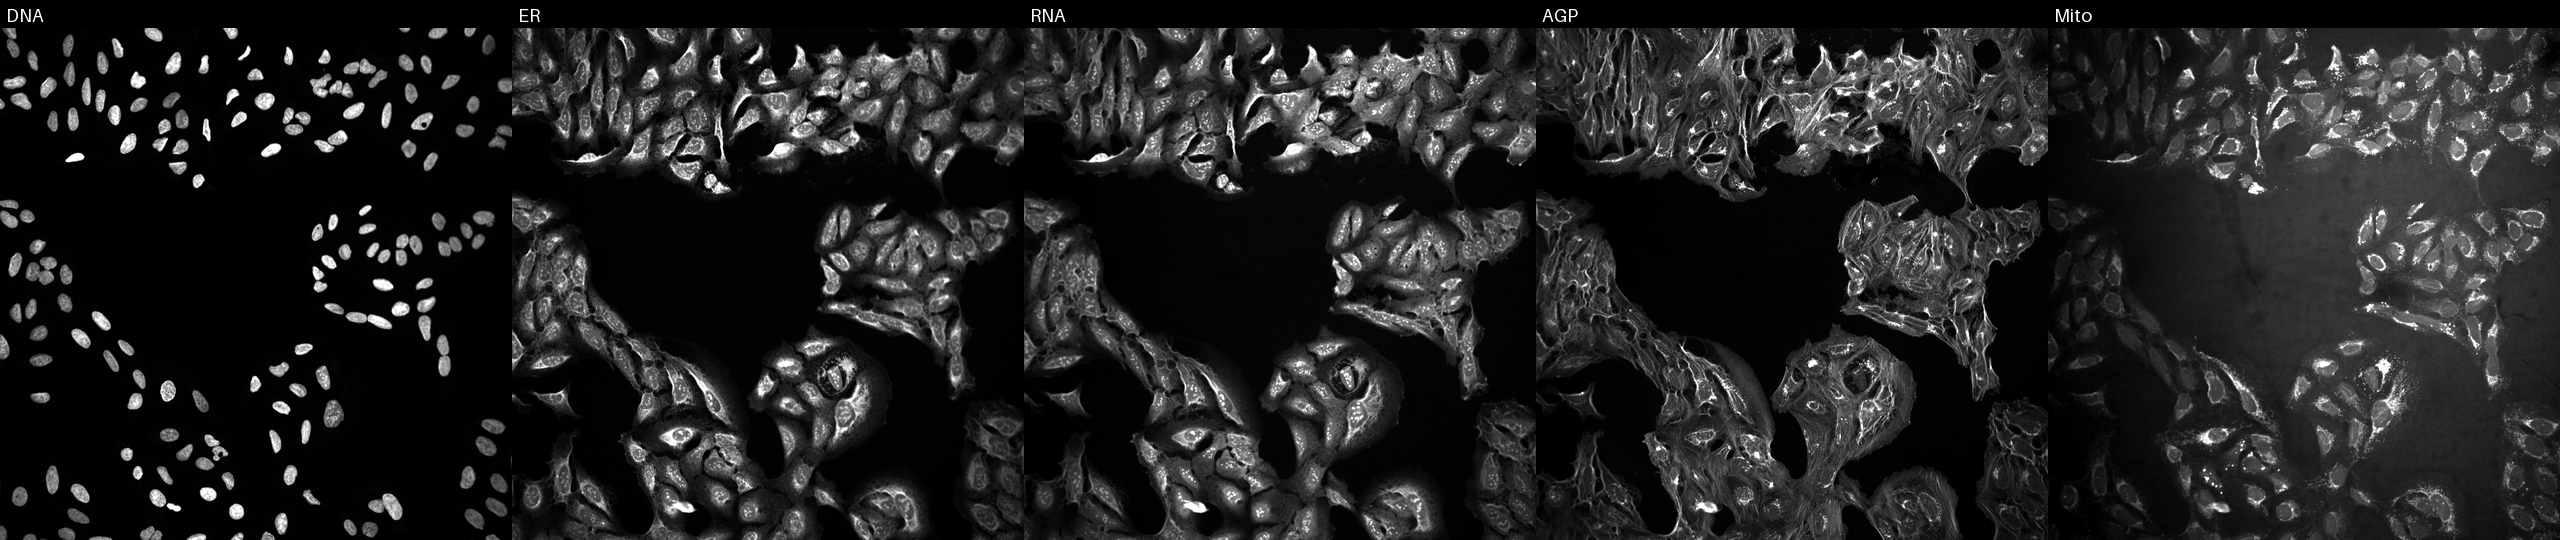
This image strip shows the five Cell Painting channels for a single field of U2OS cells perturbed with a small-molecule compound [SMILES: O=C(NCc1cccnc1-c1cccnc1)c1ccc2ncsc2c1] (JUMP id JCP2022_099446). Channels (left→right): Hoechst 33342, concanavalin A, SYTO 14, phalloidin and WGA, MitoTracker.